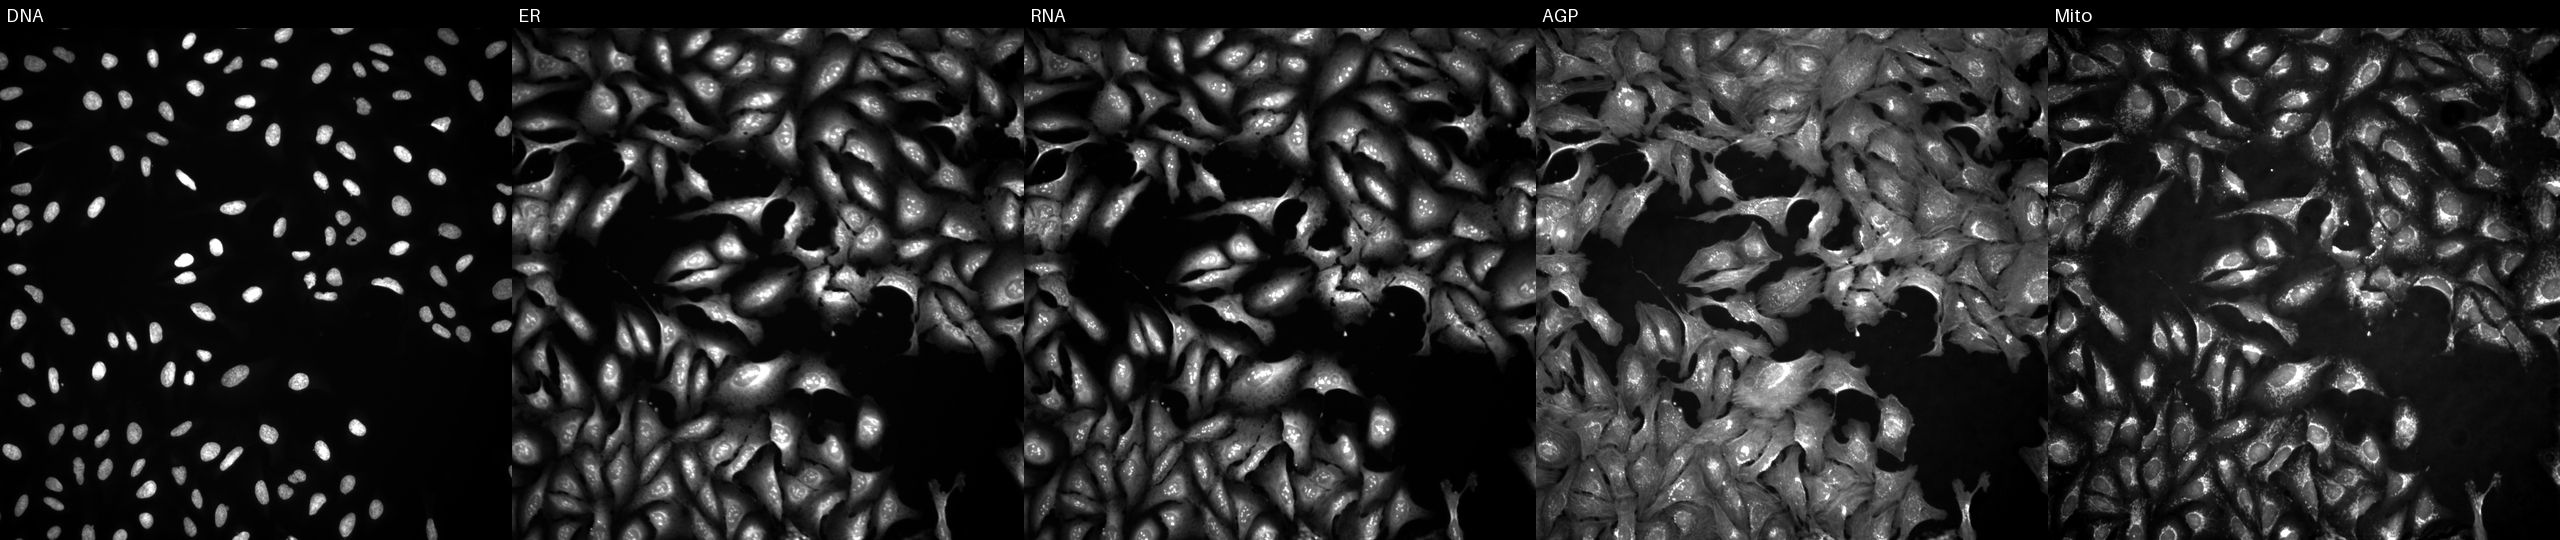
Five-channel Cell Painting image of U2OS cells overexpressing TK2 via ORF transduction (JUMP id JCP2022_906612). From left to right: DNA, ER, RNA, AGP, and Mito.